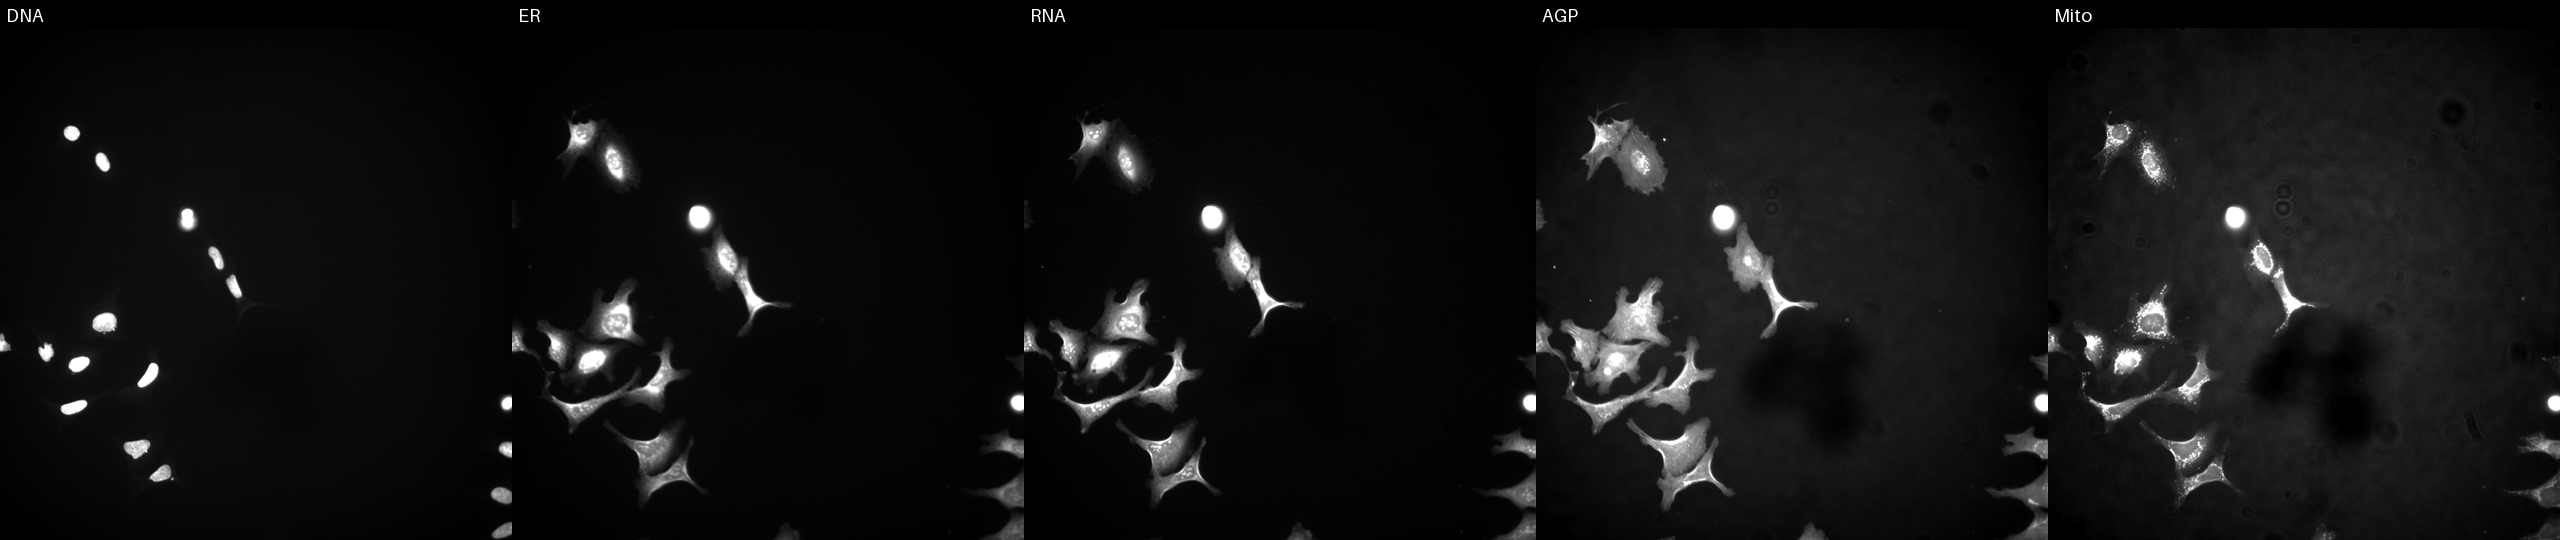
This image strip shows the five Cell Painting channels for a single field of U2OS cells transduced with an ORF construct for ARSI. From left to right: Hoechst 33342, concanavalin A, SYTO 14, phalloidin and WGA, MitoTracker. Source 4, plate BR00124790, well L16.